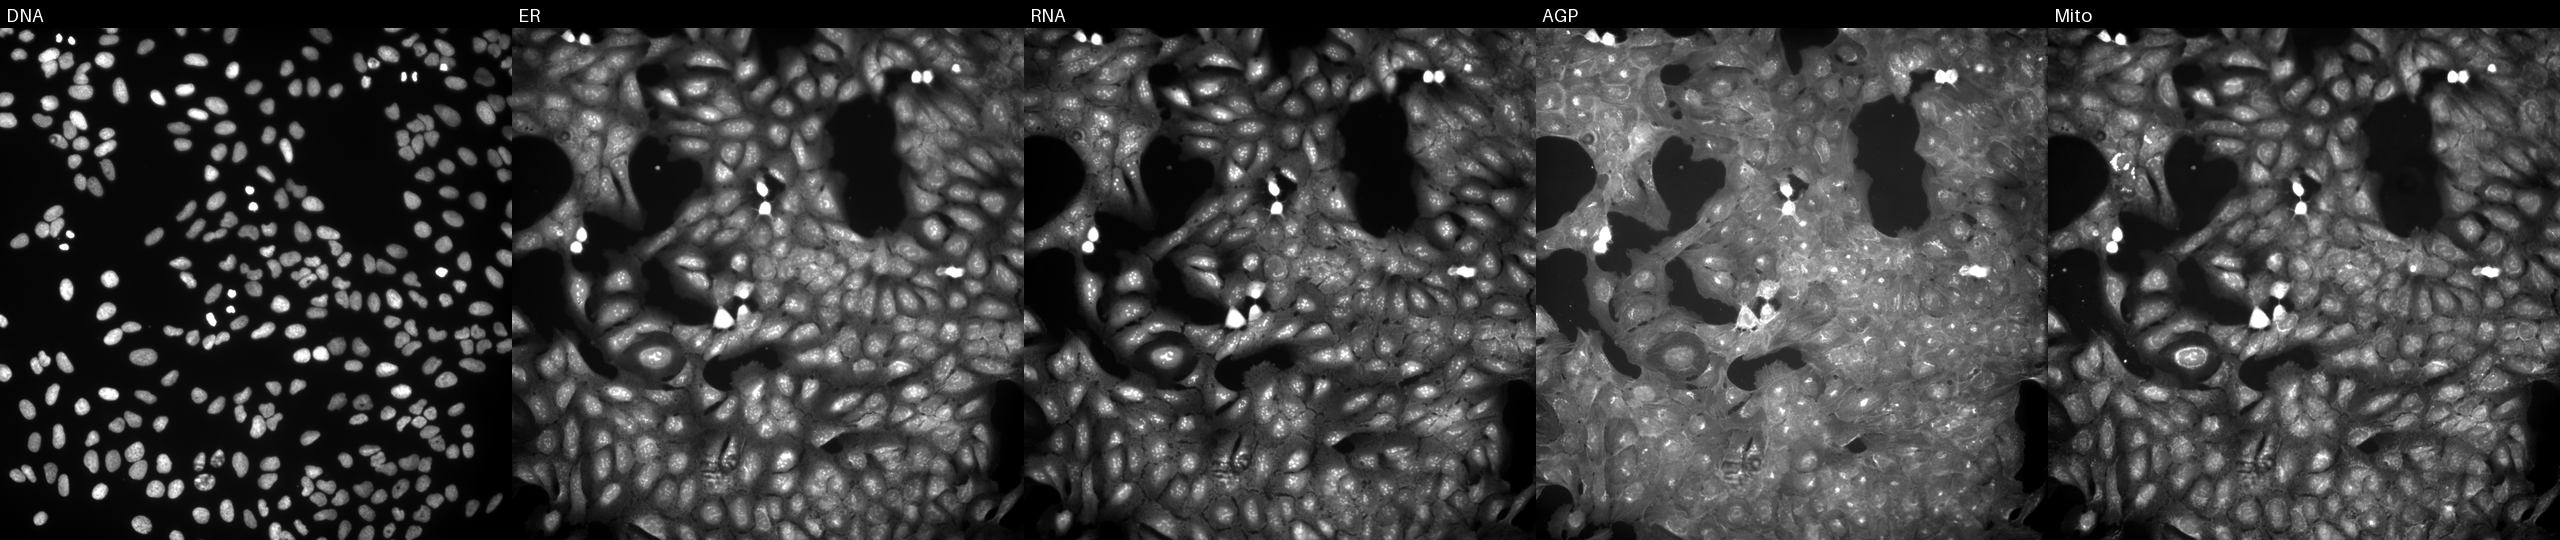
U2OS cells, Cell Painting assay, treated with a small-molecule compound. Panels show, left to right, DNA, ER, RNA, AGP, and Mito. Each panel is percentile-stretched 16-bit fluorescence.